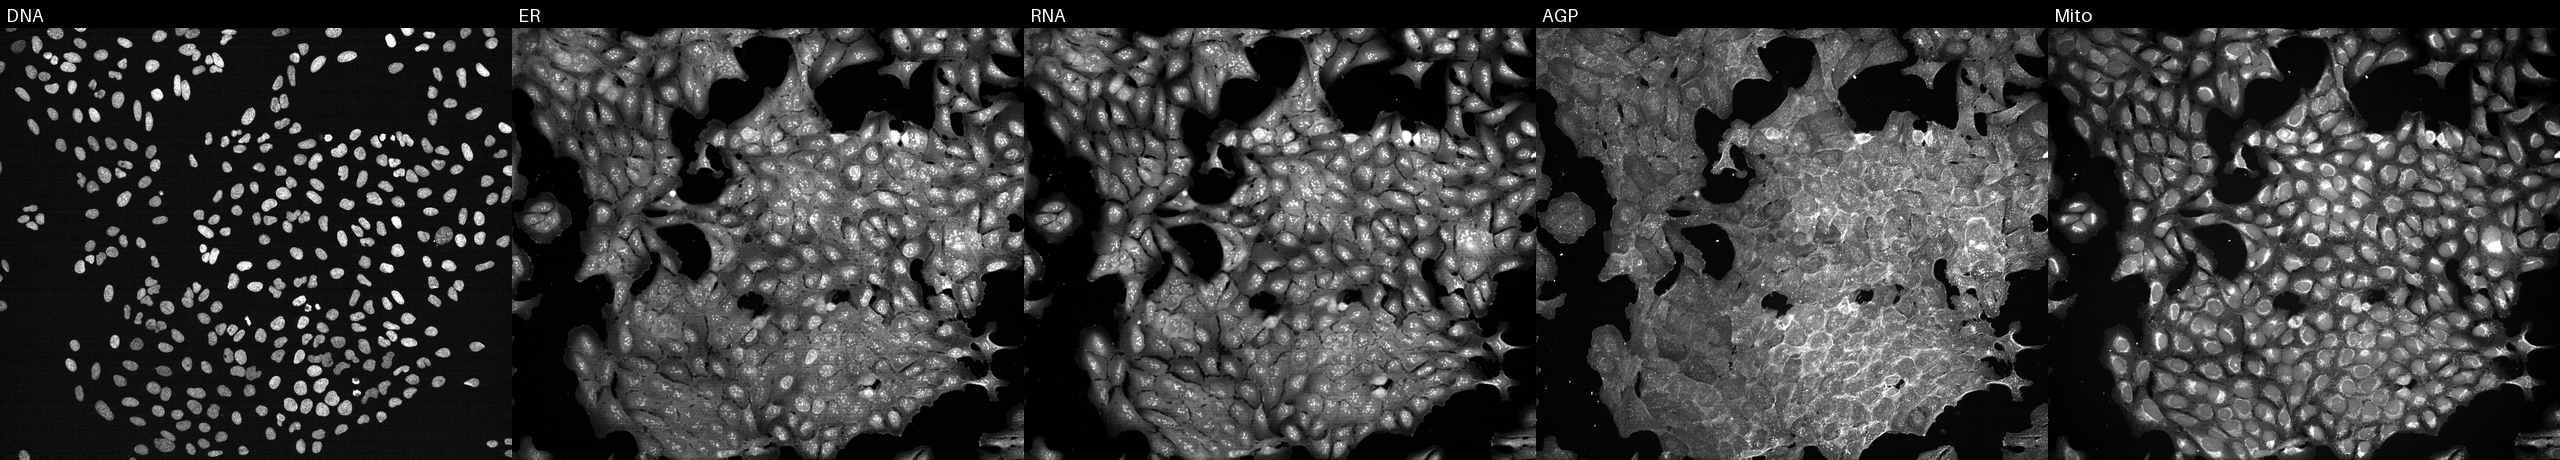
JUMP Cell Painting — TARGET2 plate. U2OS cells exposed to a small-molecule compound [SMILES: CN1CCc2nc(C(=O)NC3CC(C(=O)N(C)C)CCC3NC(=O)C(=O)N=c3ccc(Cl)c[nH]3)sc2C1]. The five panels, left to right, show DNA, ER, RNA, AGP, and Mito. Source 7, plate CP2-SC1-25, well E07.